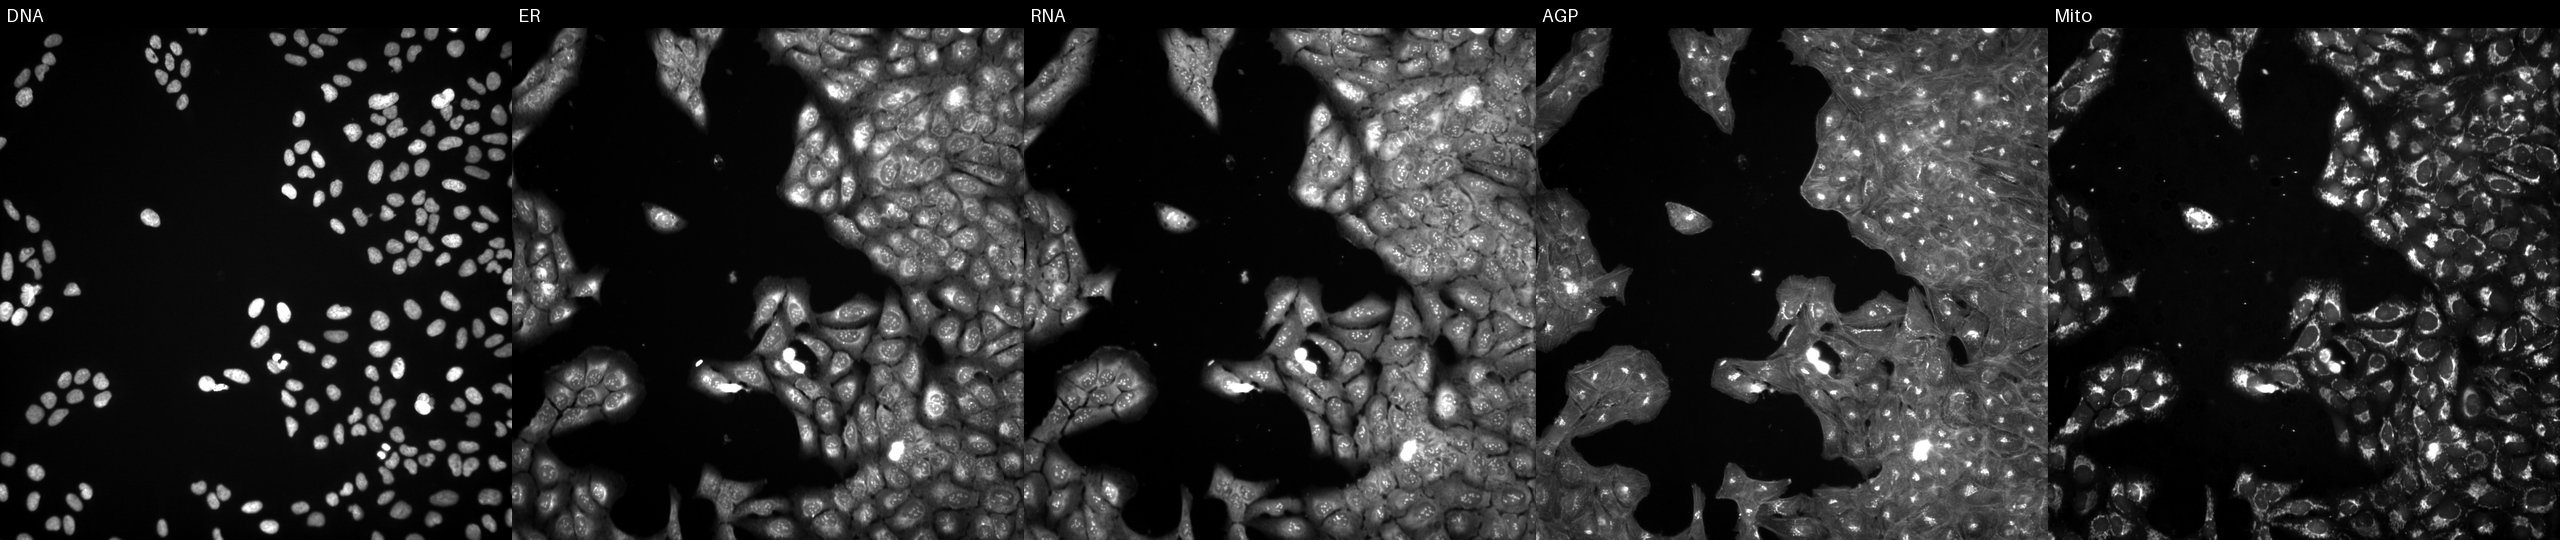
This image strip shows the five Cell Painting channels for a single field of U2OS cells treated with NVS-PAK1-1 (positive-control compound). Panels show, left to right, DNA (nuclei); ER (endoplasmic reticulum); RNA (nucleoli and cytoplasmic RNA); AGP (actin cytoskeleton, Golgi, and plasma membrane); Mito (mitochondria).